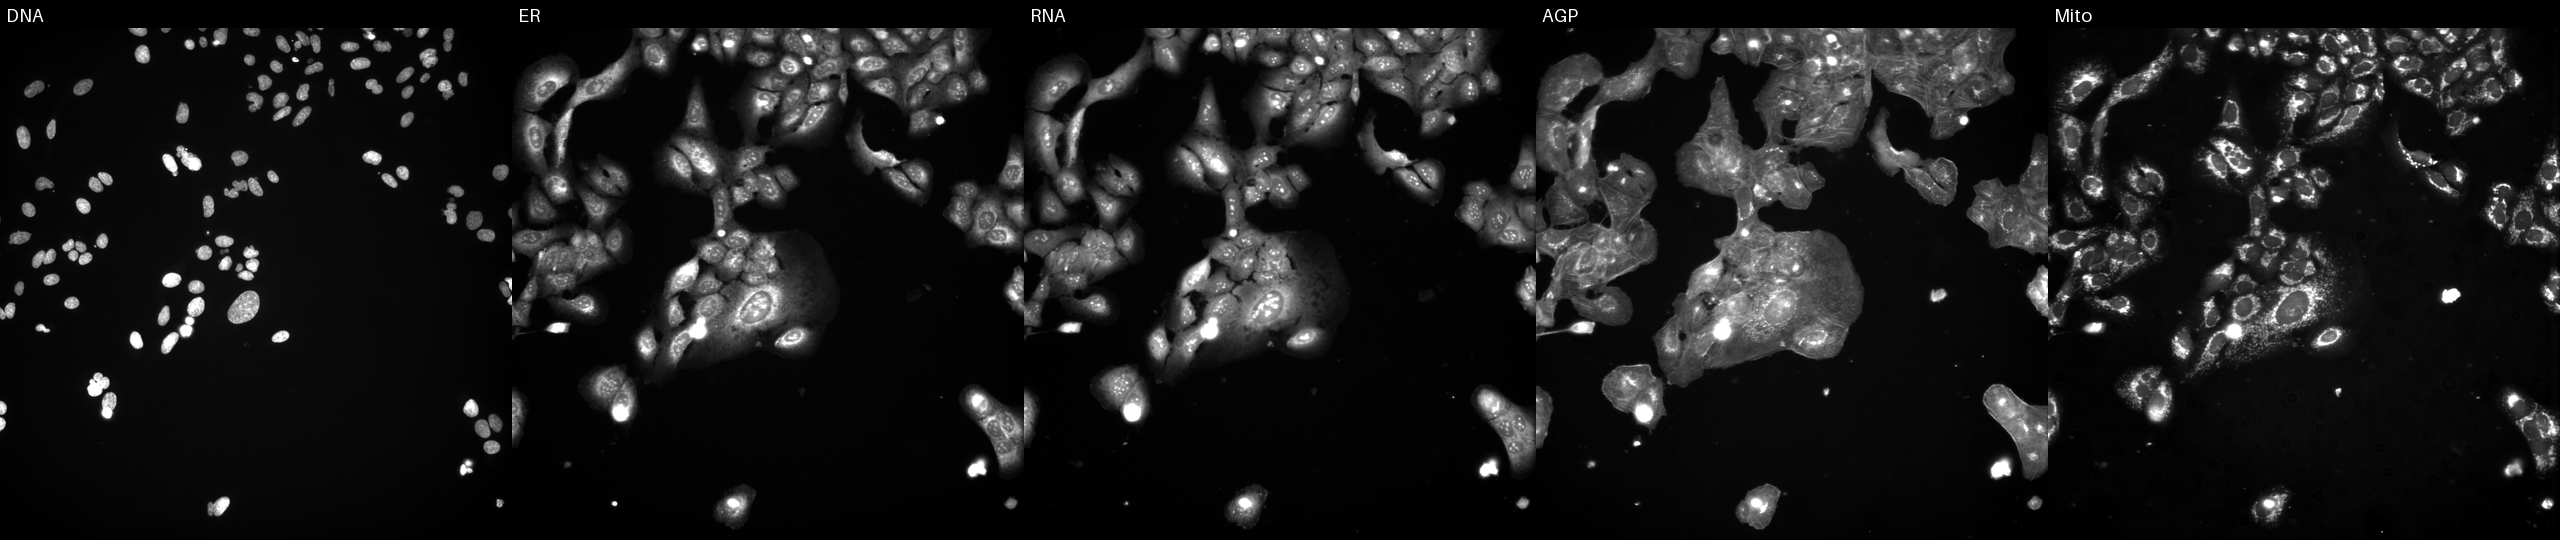
U2OS cells, Cell Painting assay, exposed to a small-molecule compound [SMILES: O=C(CCc1c[nH]c2ccccc12)Nc1cccnc1] (JUMP id JCP2022_041256). Panels show, left to right, DNA, ER, RNA, AGP, and Mito. Each panel is percentile-stretched 16-bit fluorescence. Source 3, plate BR5867a3, well B06.